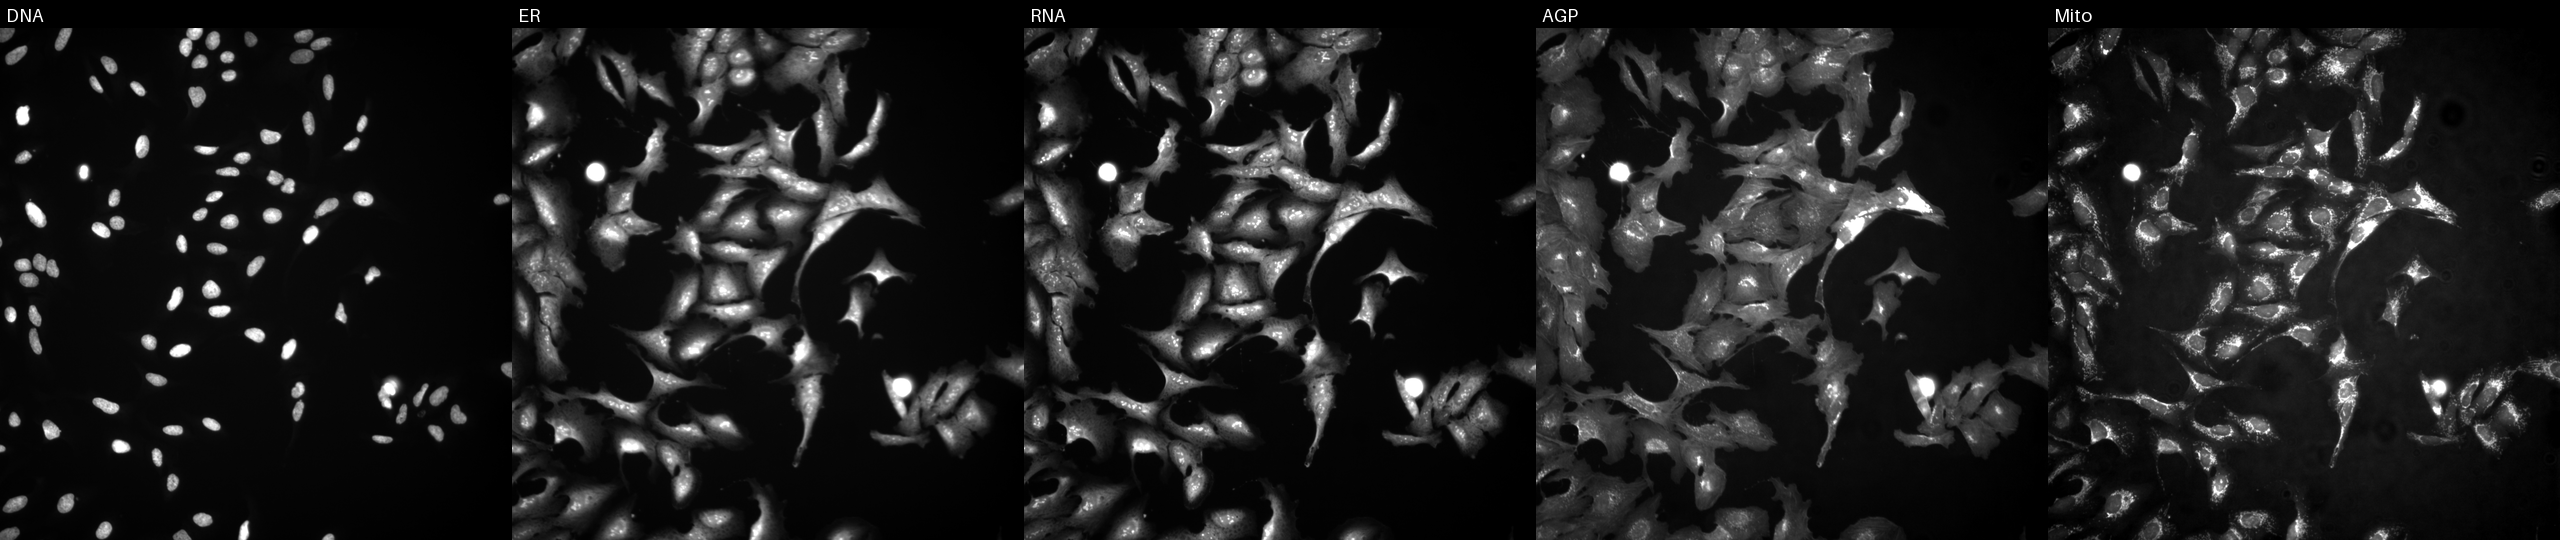
The five panels, left to right, show DNA, ER, RNA, AGP, and Mito. U2OS osteosarcoma cells transduced with an ORF construct for ZFP28 (JUMP id JCP2022_915057). Cell Painting assay, JUMP-CP dataset. Source 4, plate BR00117035, well M14.